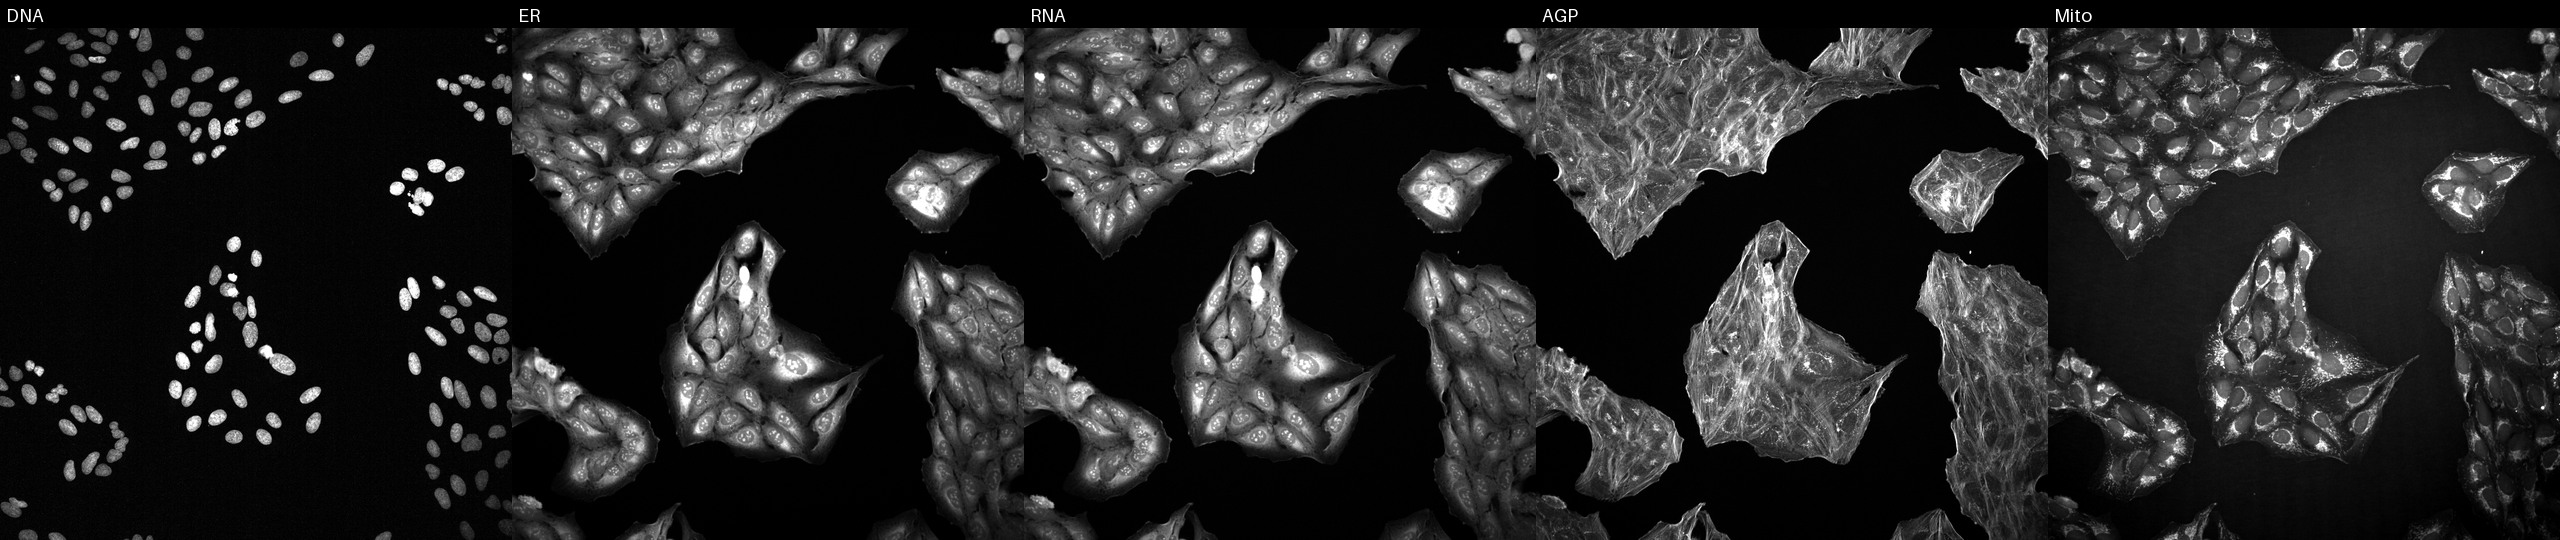
From left to right: Hoechst 33342, concanavalin A, SYTO 14, phalloidin and WGA, MitoTracker. U2OS osteosarcoma cells exposed to a small-molecule compound (InChIKey YBYKDLGNWBJBDT-UHFFFAOYSA-N) (JUMP id JCP2022_107491). Cell Painting assay, JUMP-CP dataset.